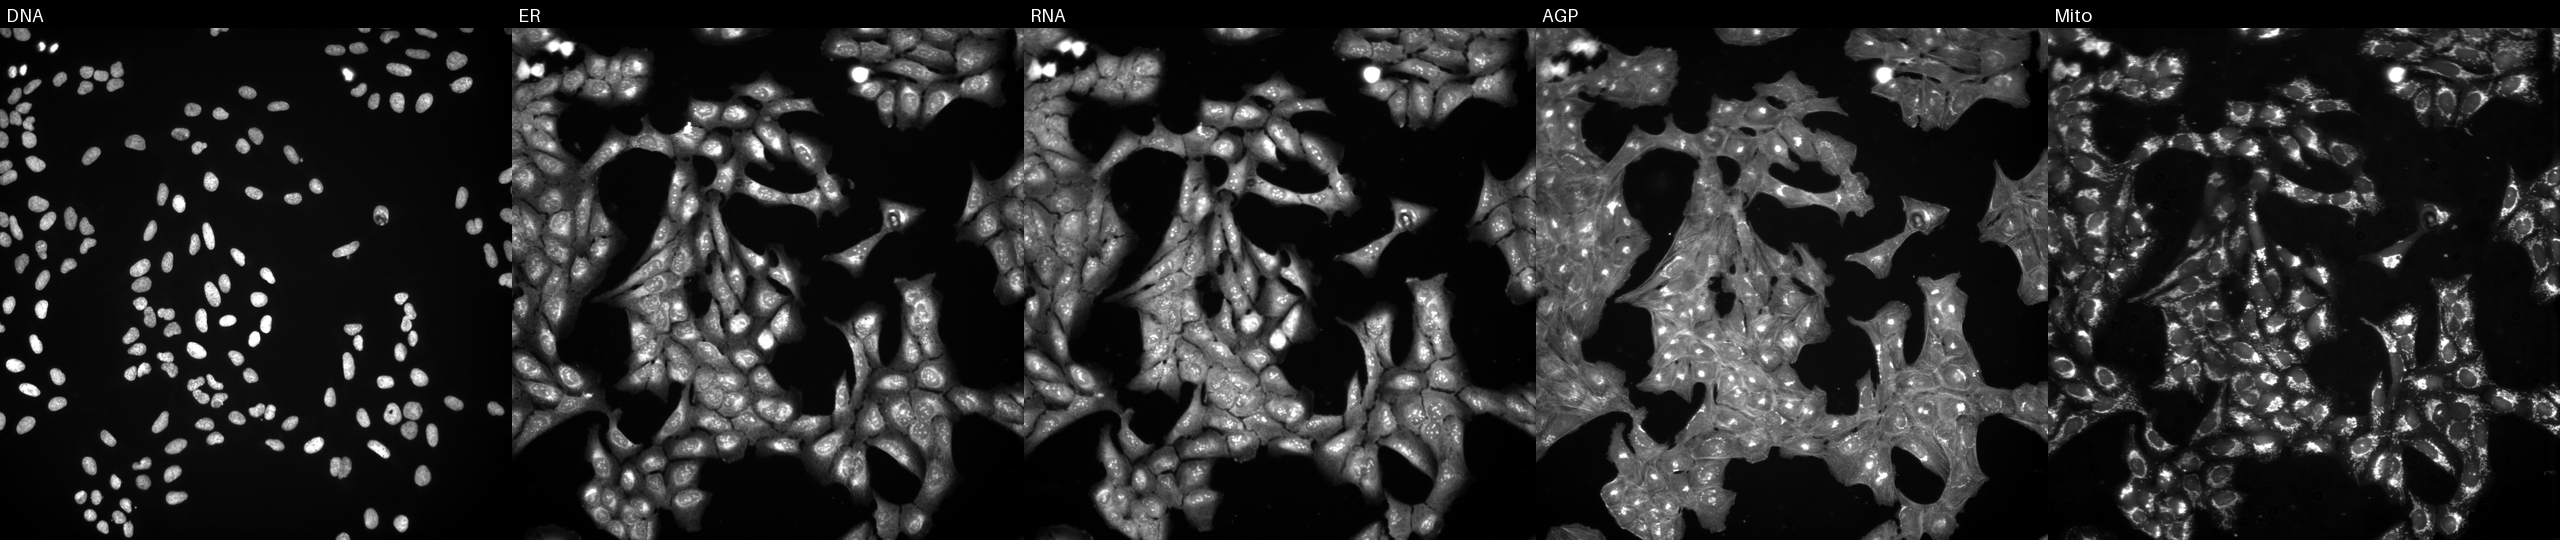
This image strip shows the five Cell Painting channels for a single field of U2OS cells treated with a small-molecule compound (InChIKey CYOWZAWBRCQIPT-UHFFFAOYSA-N) [SMILES: COc1ccc(-n2c(N)c(C(=O)NCc3cccnc3)sc2=S)cc1] (JUMP id JCP2022_014288). From left to right: DNA, ER, RNA, AGP, and Mito. Source 3, plate BR5867a3, well C08.